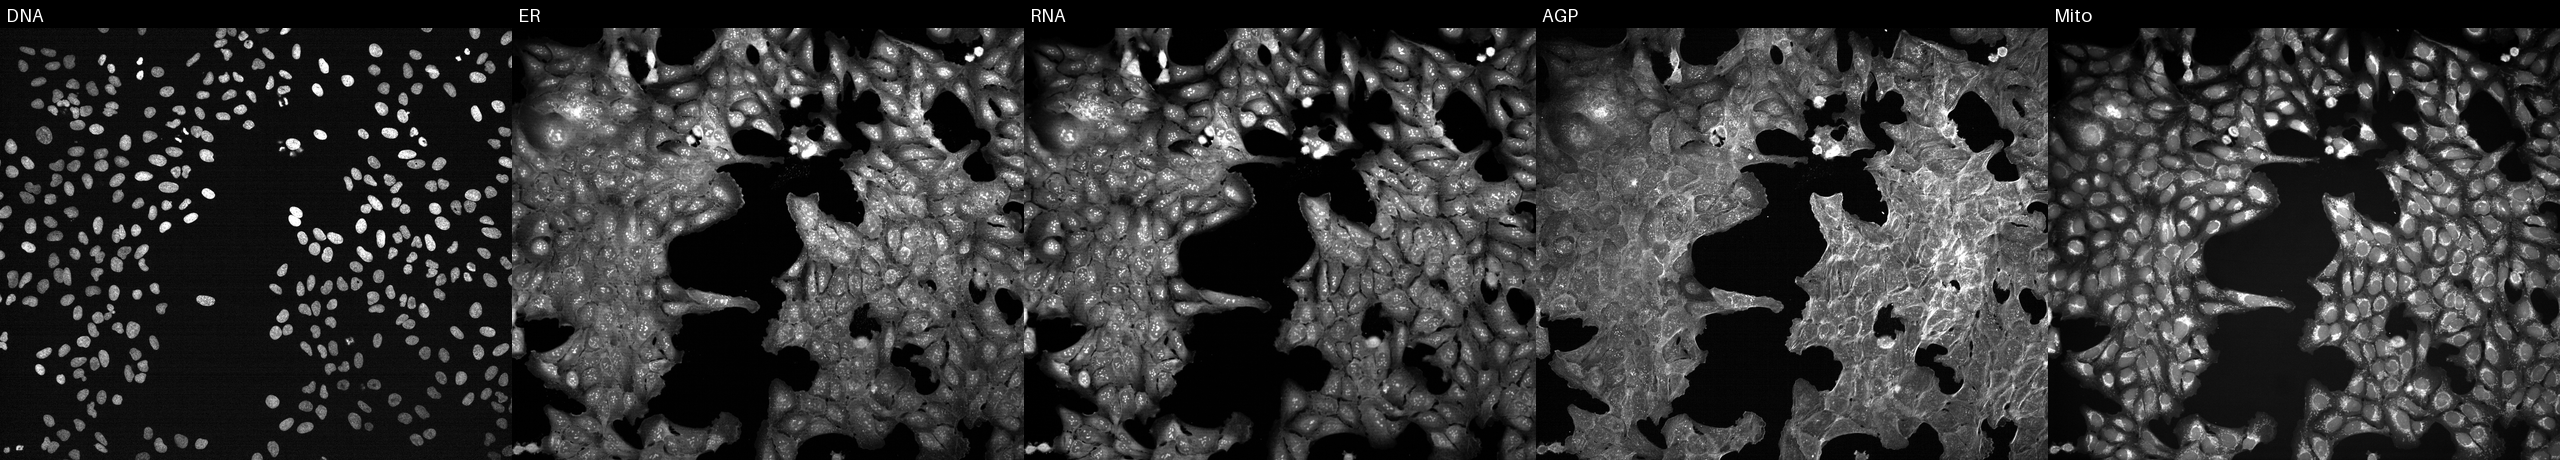
JUMP Cell Painting — TARGET2 plate. U2OS cells treated with a small-molecule compound. Channels (left→right): Hoechst 33342, concanavalin A, SYTO 14, phalloidin and WGA, MitoTracker. Source 7, plate CP3-SC1-25, well O15.